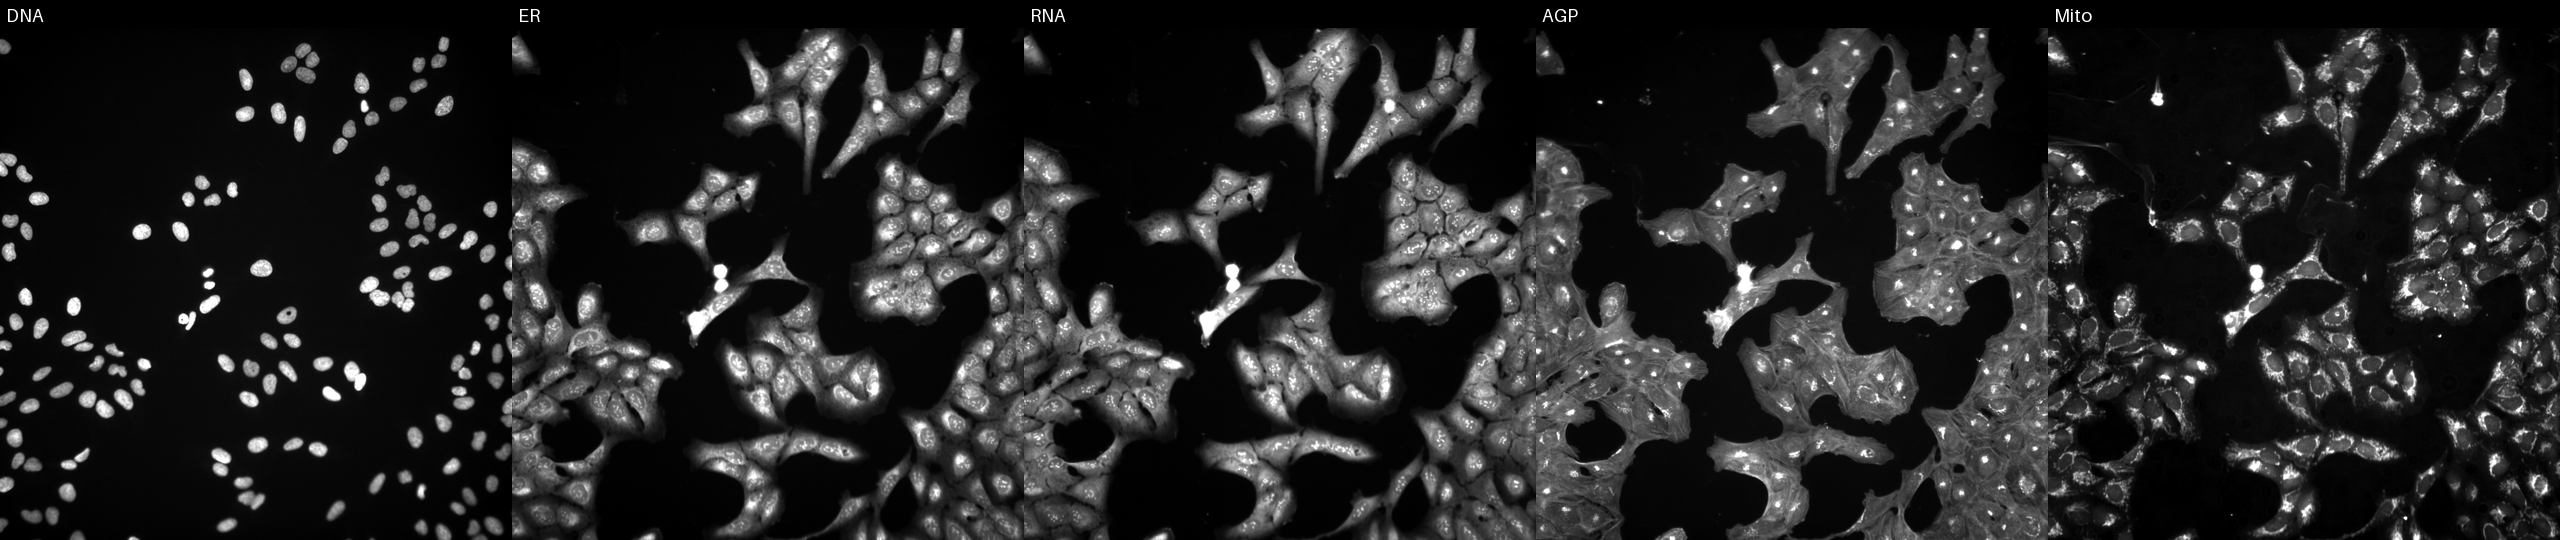
JUMP Cell Painting — TARGET2 plate. U2OS cells perturbed with a small-molecule compound (InChIKey HKQYGTCOTHHOMP-UHFFFAOYSA-N) (JUMP id JCP2022_030831). From left to right: DNA (nuclei); ER (endoplasmic reticulum); RNA (nucleoli and cytoplasmic RNA); AGP (actin cytoskeleton, Golgi, and plasma membrane); Mito (mitochondria).